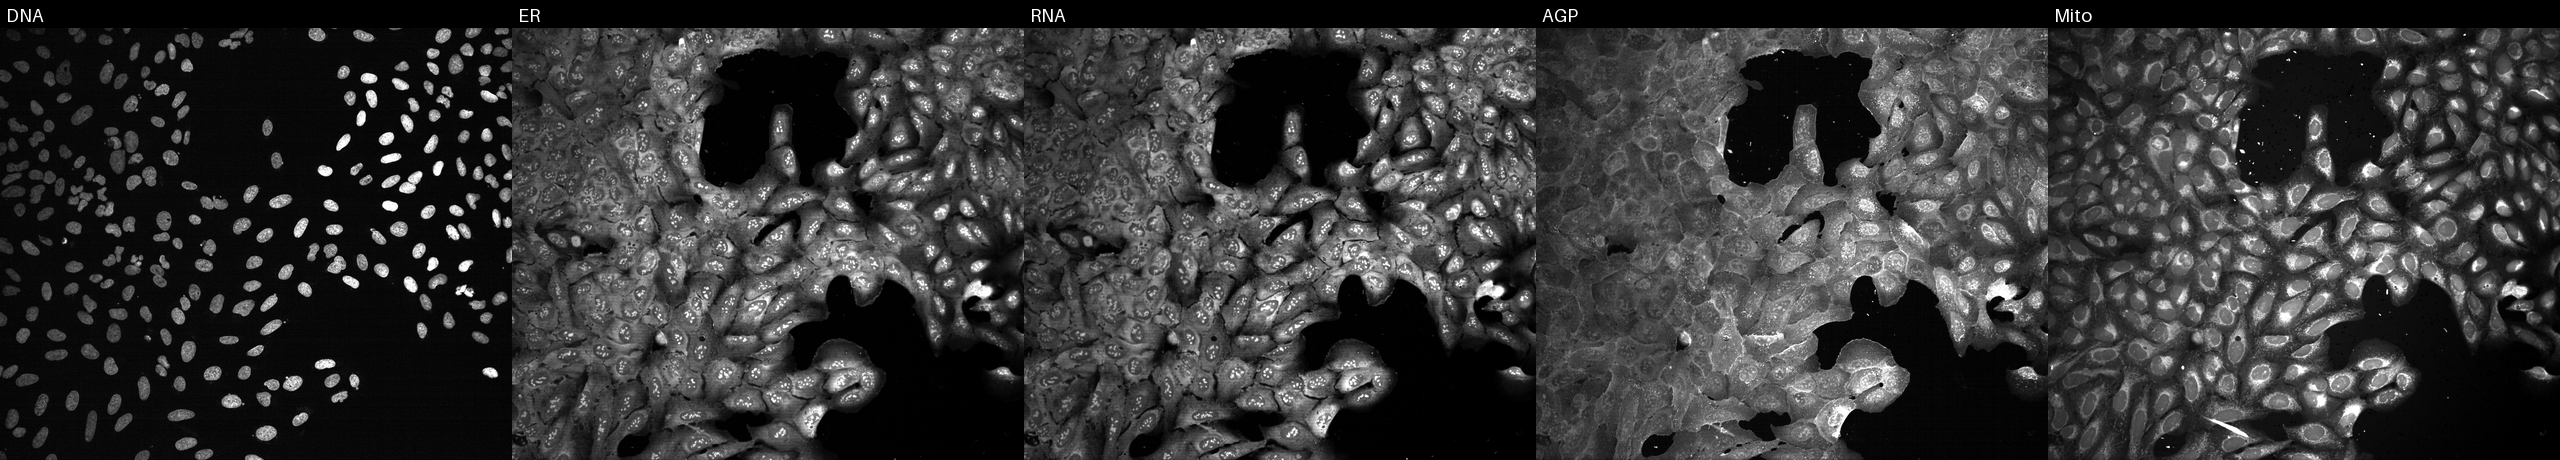
The five panels, left to right, show DNA (nuclei); ER (endoplasmic reticulum); RNA (nucleoli and cytoplasmic RNA); AGP (actin cytoskeleton, Golgi, and plasma membrane); Mito (mitochondria). U2OS osteosarcoma cells with POLE knocked out by CRISPR (JUMP id JCP2022_805327). Cell Painting assay, JUMP-CP dataset.